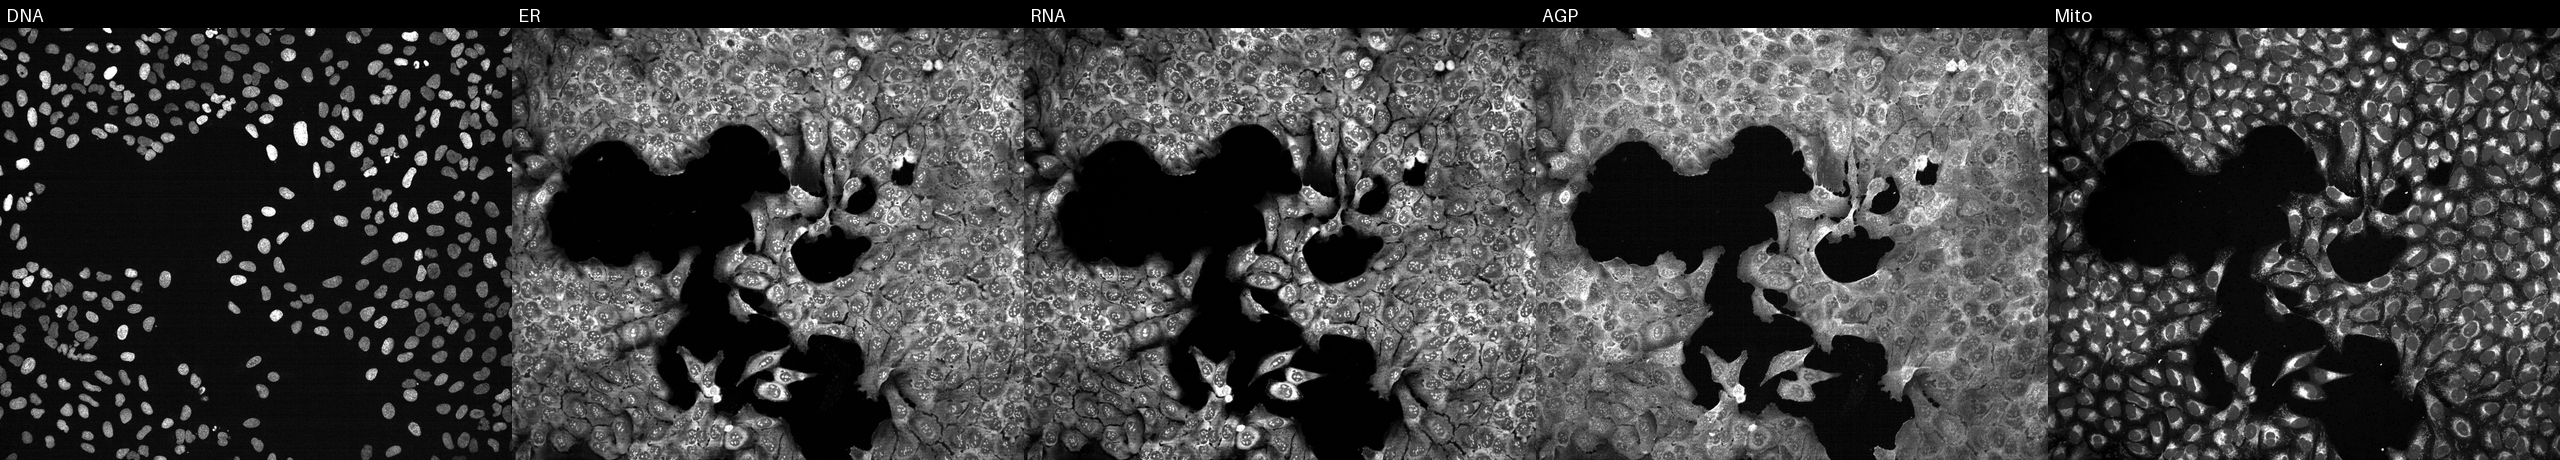
Five-channel Cell Painting image of U2OS cells CRISPR-edited to disrupt PTER (JUMP id JCP2022_805642). Panels show, left to right, DNA (nuclei); ER (endoplasmic reticulum); RNA (nucleoli and cytoplasmic RNA); AGP (actin cytoskeleton, Golgi, and plasma membrane); Mito (mitochondria).